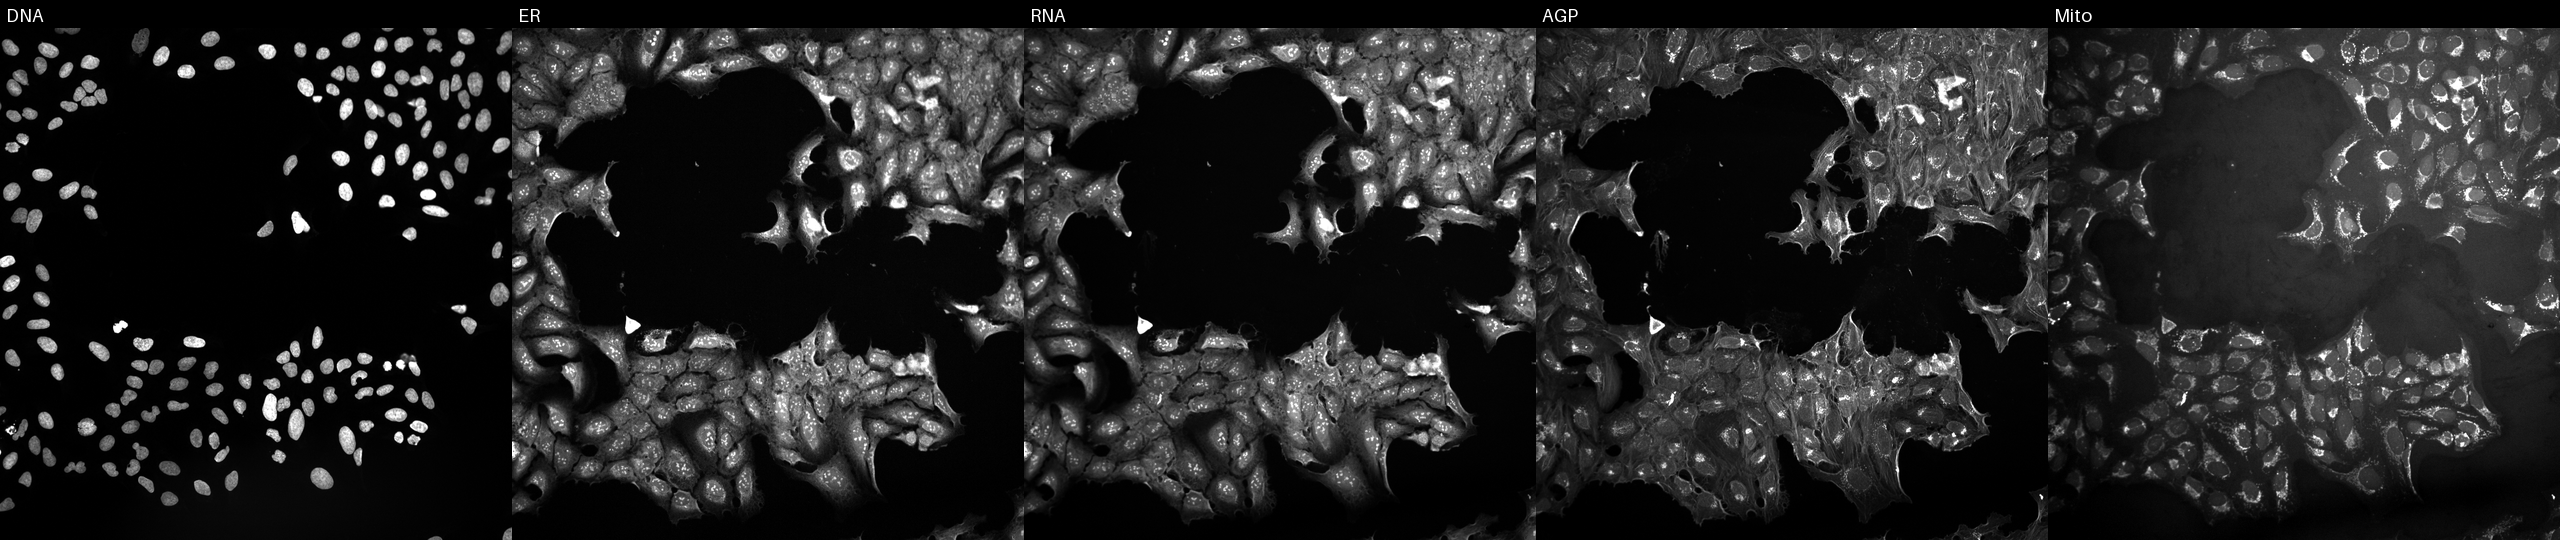
Five-channel Cell Painting image of U2OS cells treated with DMSO vehicle only (negative control) (JUMP id JCP2022_033924). The five panels, left to right, show DNA, ER, RNA, AGP, and Mito.